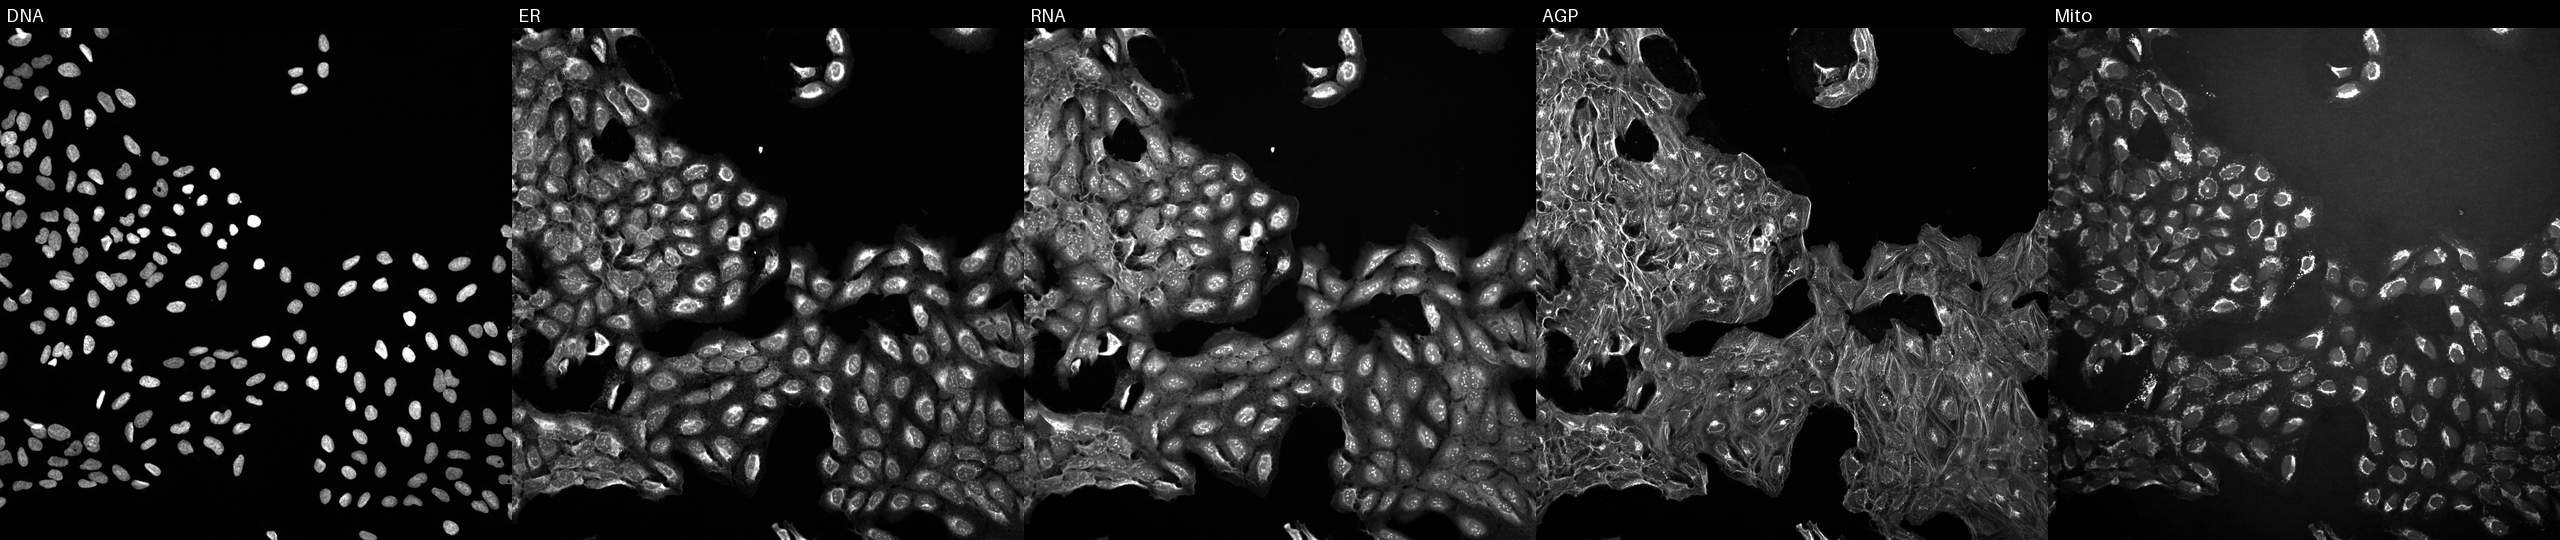
From left to right: DNA, ER, RNA, AGP, and Mito. U2OS osteosarcoma cells exposed to a small-molecule compound (InChIKey ZGSCOYYIFCUSFY-UHFFFAOYSA-N). Cell Painting assay, JUMP-CP dataset.